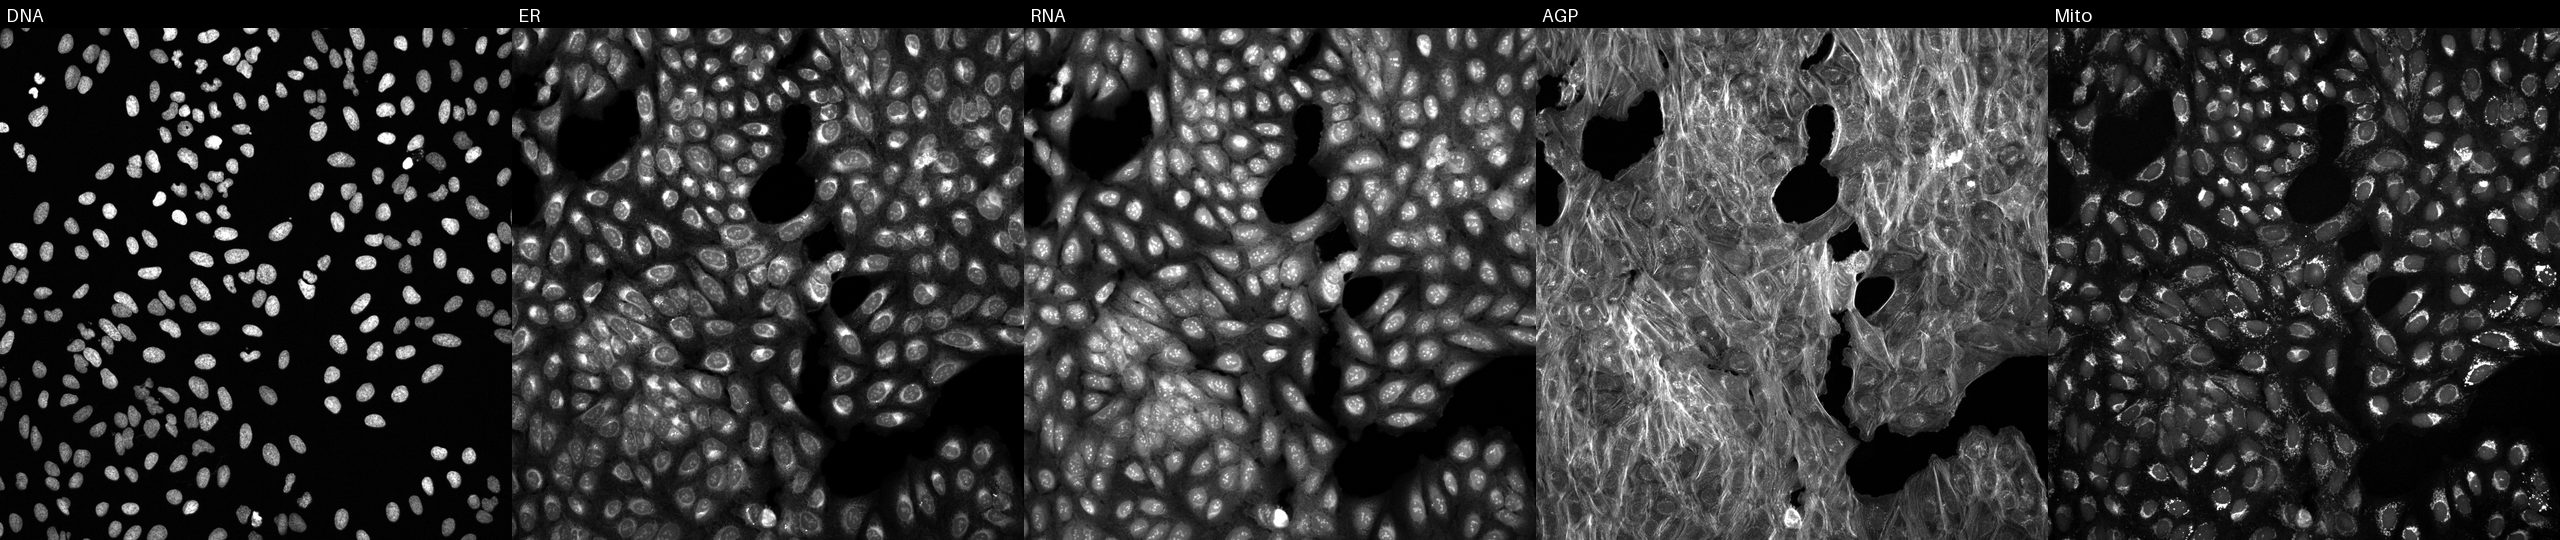
Five-channel Cell Painting image of U2OS cells exposed to DMSO alone as a negative control. The five panels, left to right, show Hoechst 33342, concanavalin A, SYTO 14, phalloidin and WGA, MitoTracker. Source 6, plate 110000293081, well F24.